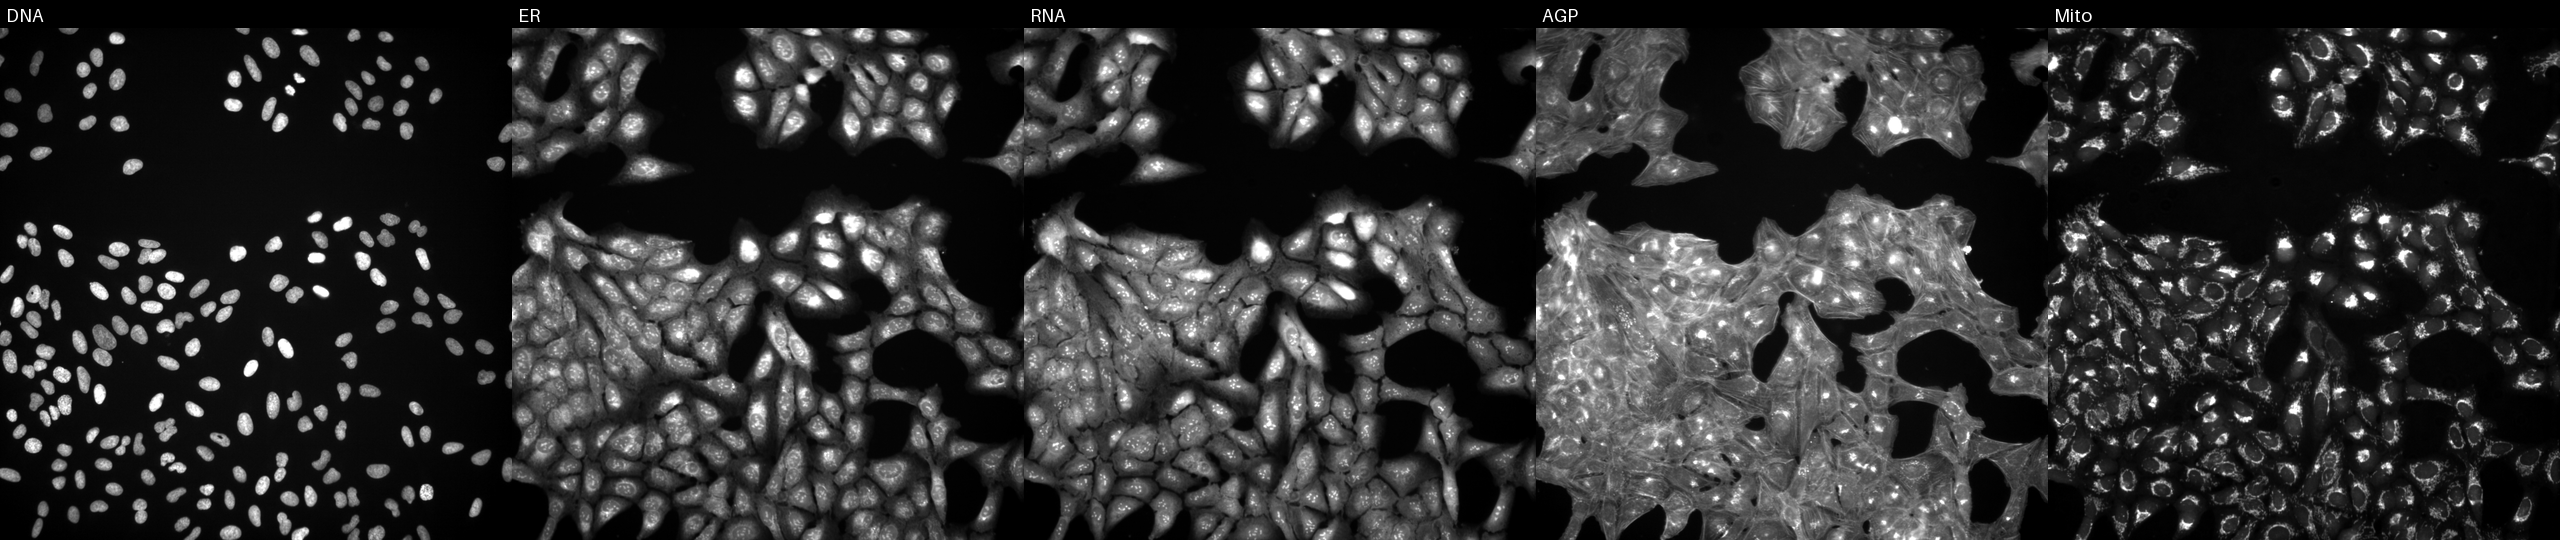
Five-channel Cell Painting image of U2OS cells exposed to a small-molecule compound (JUMP id JCP2022_069285). Panels show, left to right, DNA (nuclei); ER (endoplasmic reticulum); RNA (nucleoli and cytoplasmic RNA); AGP (actin cytoskeleton, Golgi, and plasma membrane); Mito (mitochondria). Source 3, plate JCPQC051, well G15.